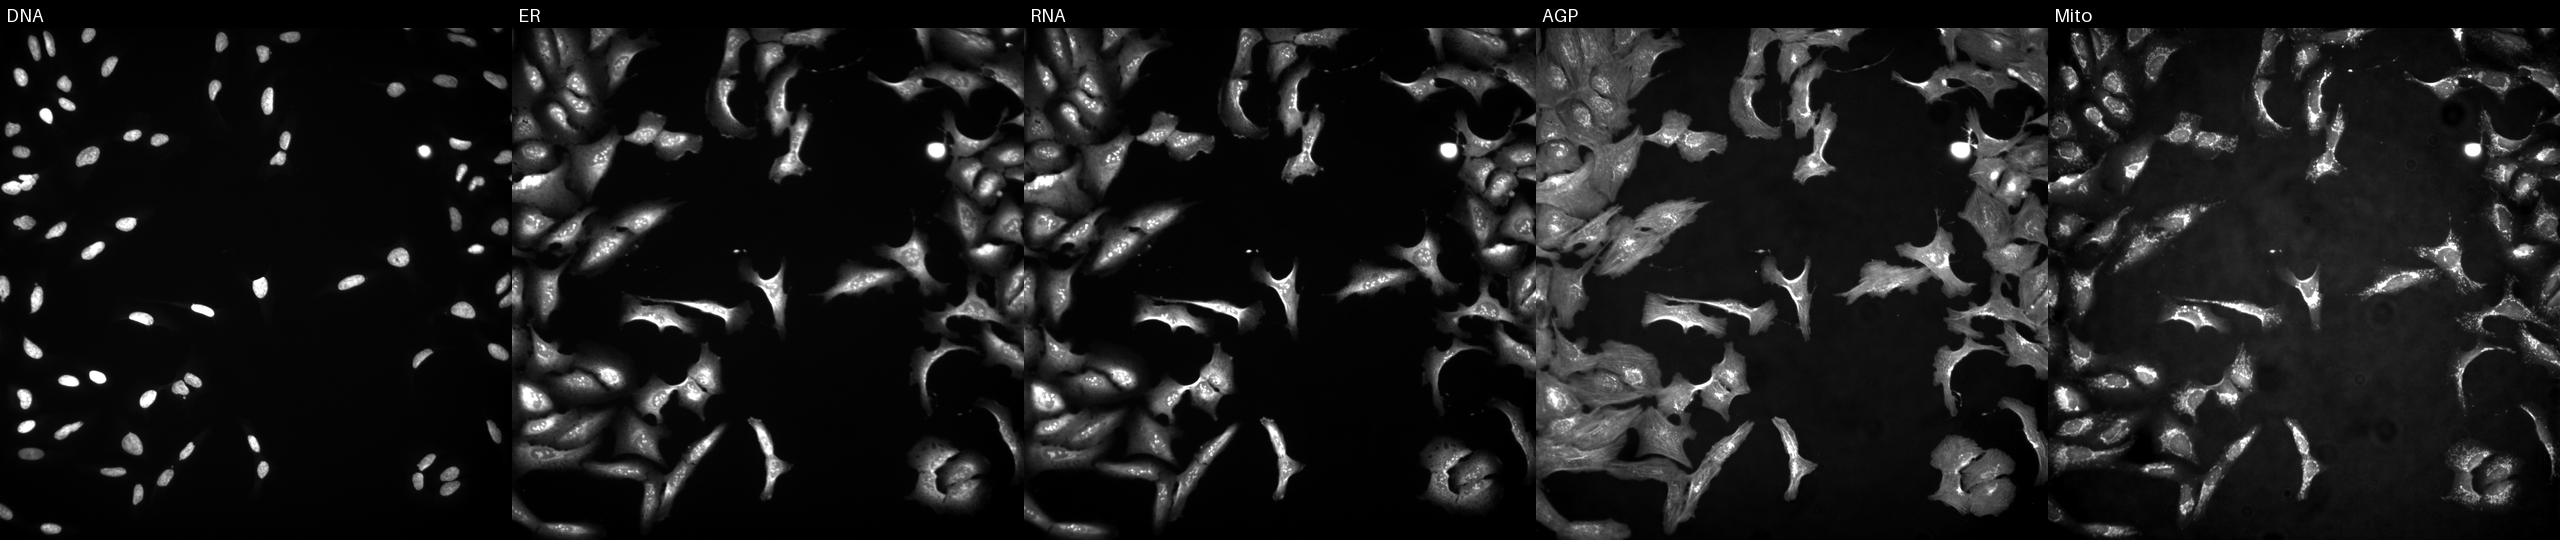
This image strip shows the five Cell Painting channels for a single field of U2OS cells transduced with an ORF construct for ANKRD49 (JUMP id JCP2022_903256). From left to right: DNA, ER, RNA, AGP, and Mito.